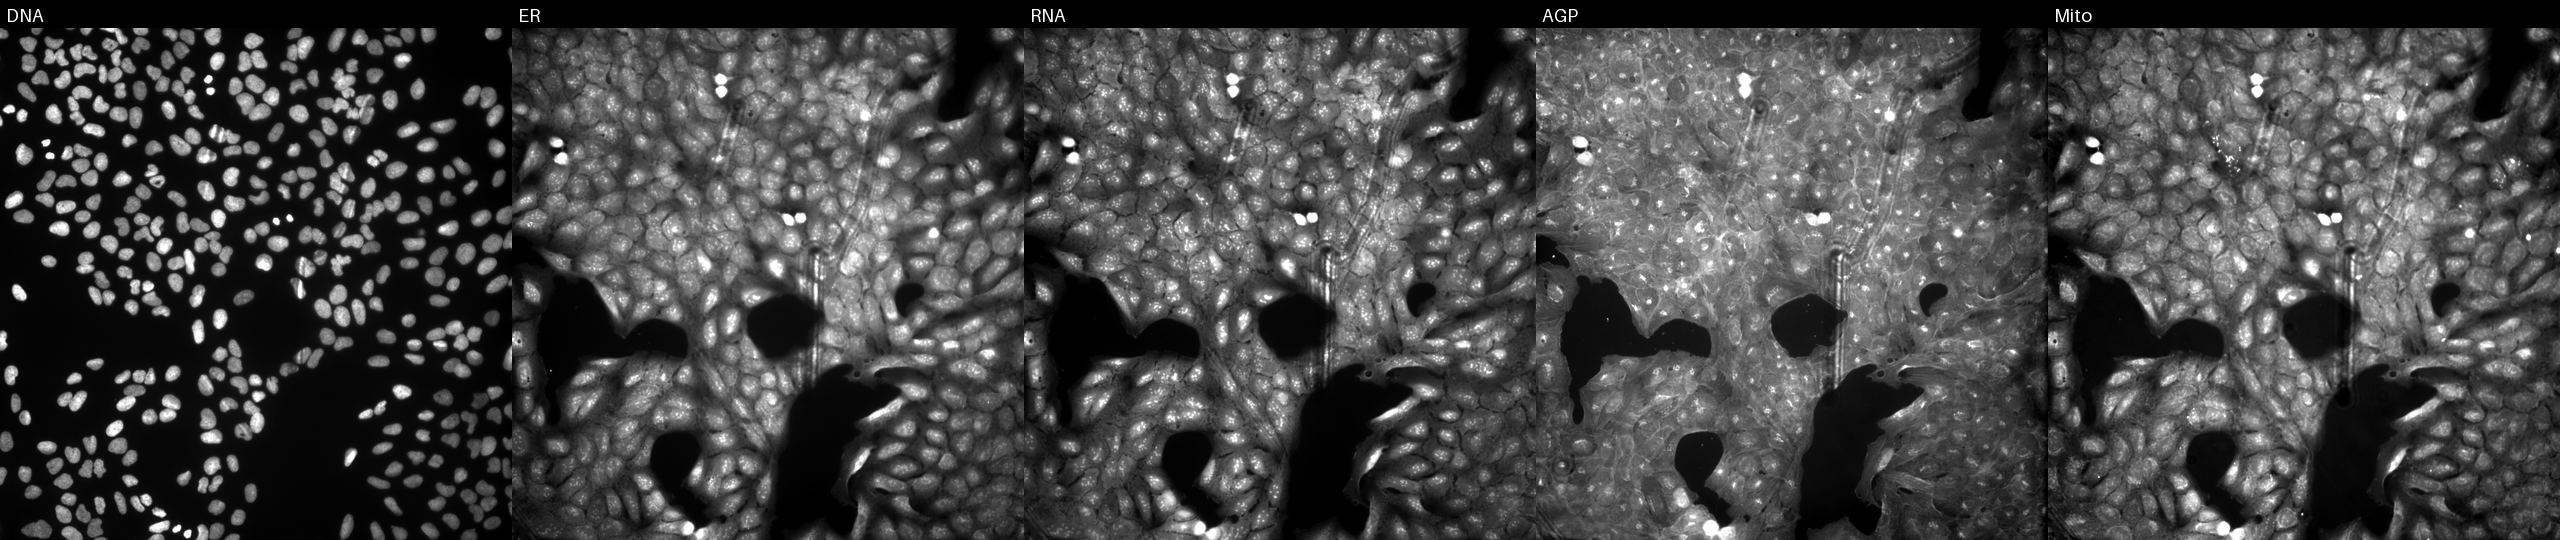
This image strip shows the five Cell Painting channels for a single field of U2OS cells perturbed with a small-molecule compound (JUMP id JCP2022_105617). From left to right: Hoechst 33342, concanavalin A, SYTO 14, phalloidin and WGA, MitoTracker. Source 9, plate GR00003382, well Q22.